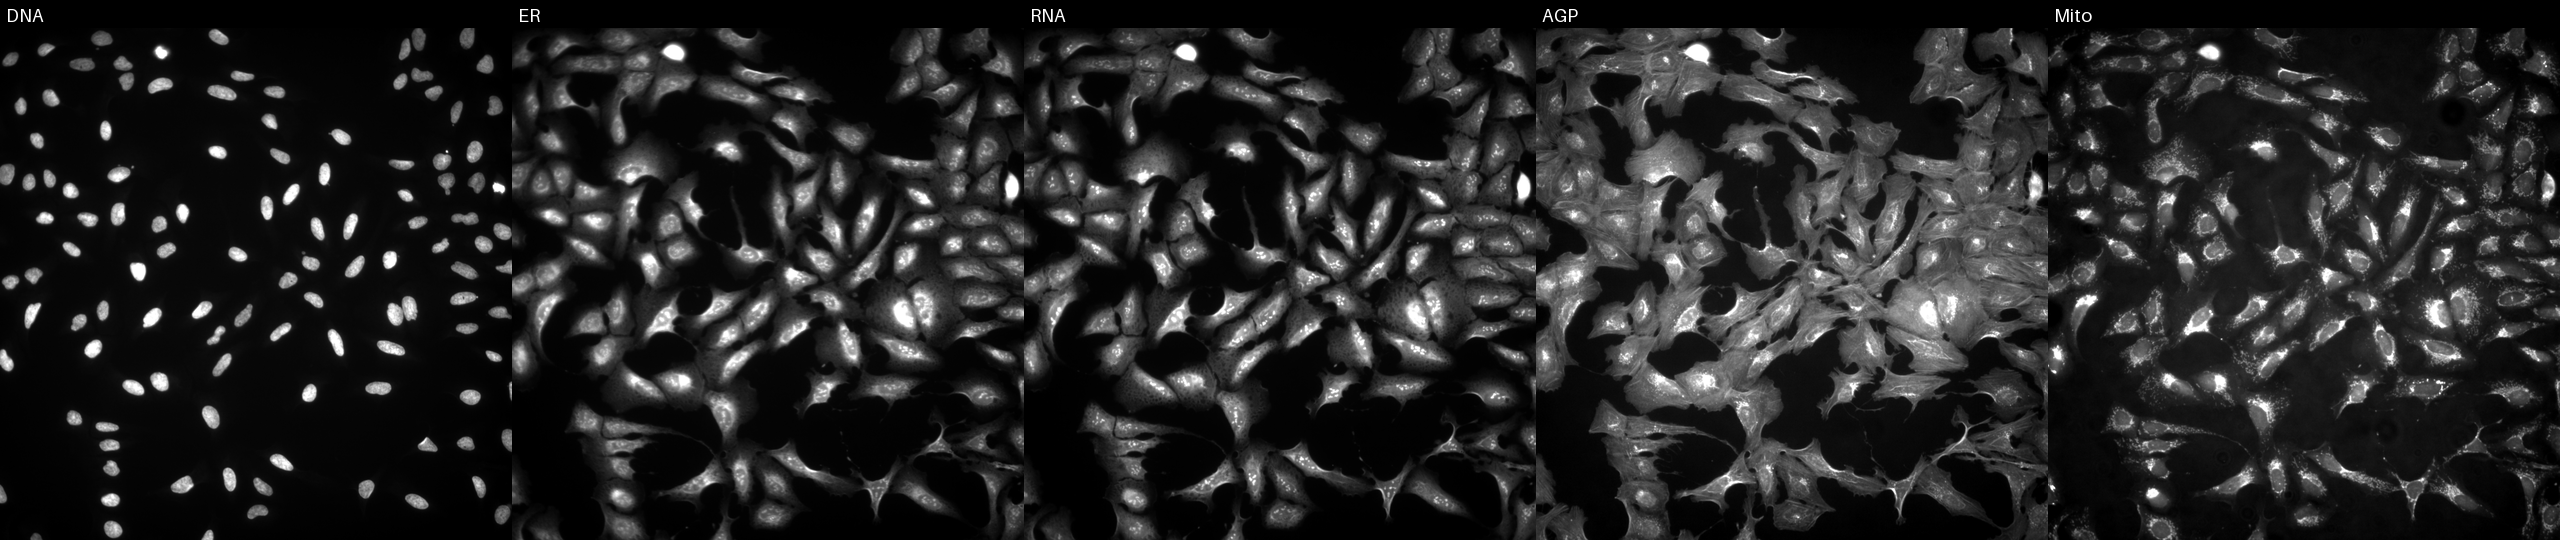
This image strip shows the five Cell Painting channels for a single field of U2OS cells overexpressing FANCD2OS via ORF transduction. Channels (left→right): DNA (nuclei); ER (endoplasmic reticulum); RNA (nucleoli and cytoplasmic RNA); AGP (actin cytoskeleton, Golgi, and plasma membrane); Mito (mitochondria).